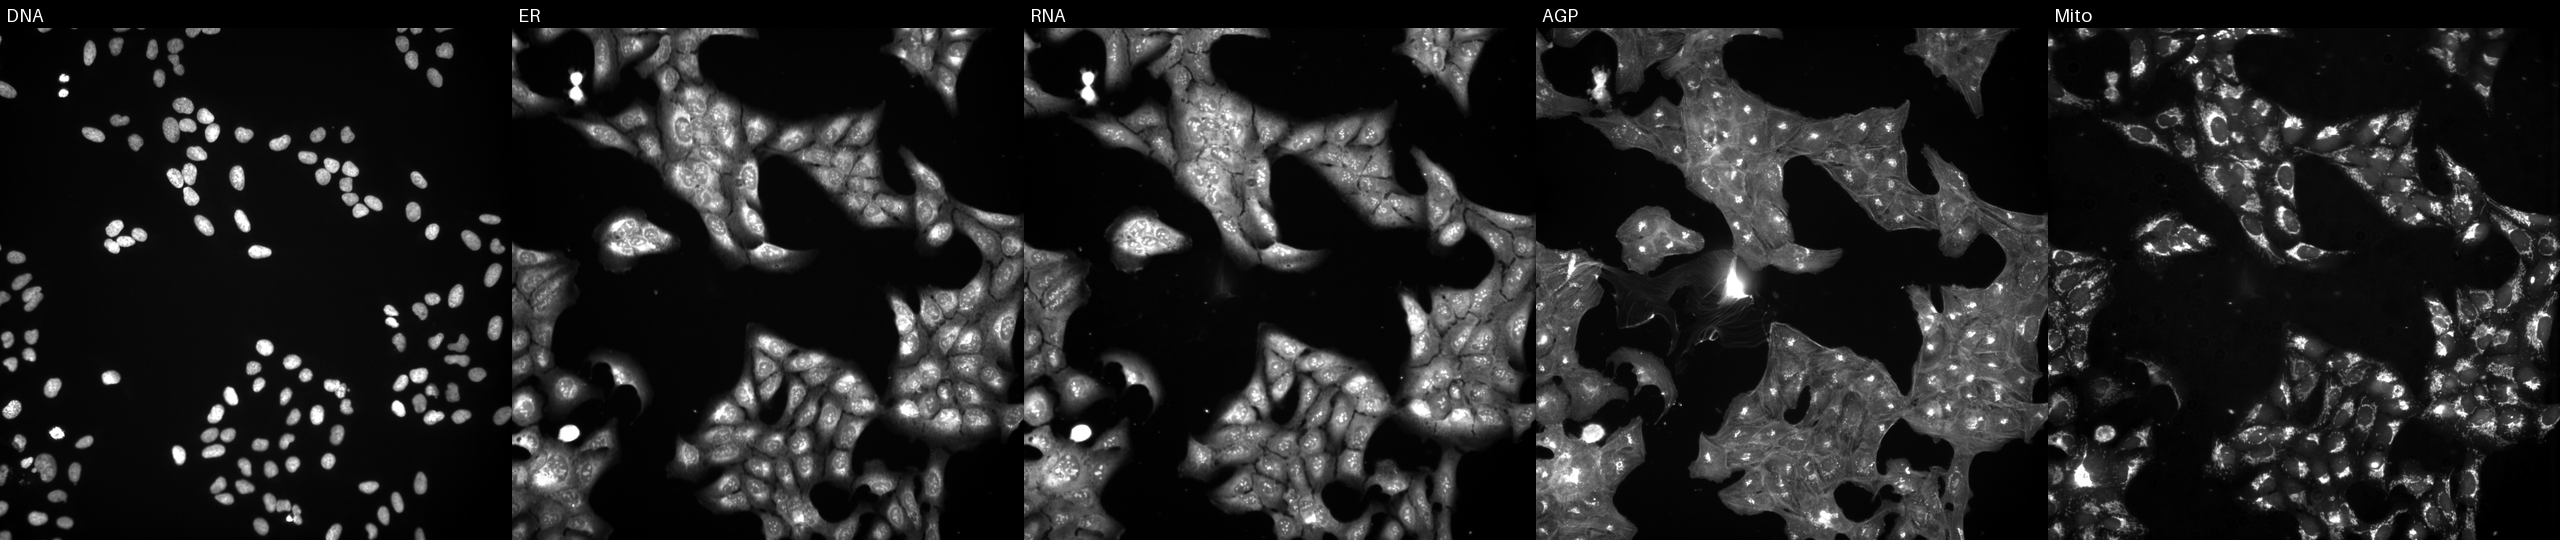
U2OS cells, Cell Painting assay, perturbed with a small-molecule compound (InChIKey HQESYHCKQSYGBO-UHFFFAOYSA-N) [SMILES: COc1ccc2c(c1)C1=NC(=S)NC(c3ccccc3)C1CC2] (JUMP id JCP2022_031847). The five panels, left to right, show DNA (nuclei); ER (endoplasmic reticulum); RNA (nucleoli and cytoplasmic RNA); AGP (actin cytoskeleton, Golgi, and plasma membrane); Mito (mitochondria). Each panel is percentile-stretched 16-bit fluorescence. Source 3, plate BR5867a3, well F19.